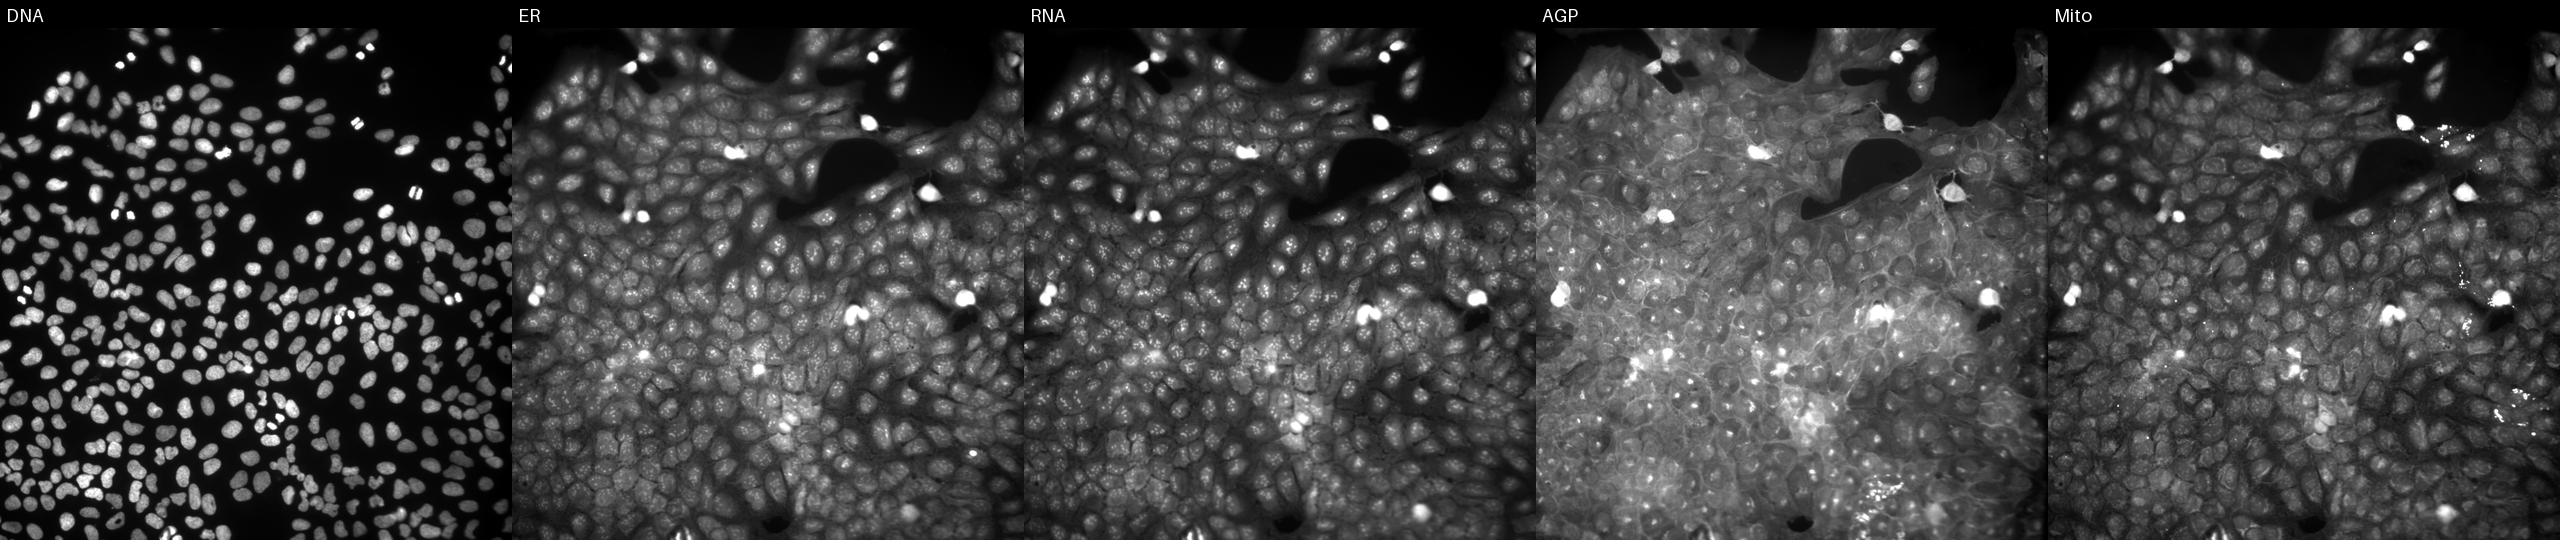
High-content fluorescence microscopy (Cell Painting). Cell line: U2OS. Perturbation: perturbed with a small-molecule compound (InChIKey HMLNXHABJLZURU-UHFFFAOYSA-N). Panels show, left to right, DNA (nuclei); ER (endoplasmic reticulum); RNA (nucleoli and cytoplasmic RNA); AGP (actin cytoskeleton, Golgi, and plasma membrane); Mito (mitochondria). Source 9, plate GR00003382, well AE28.